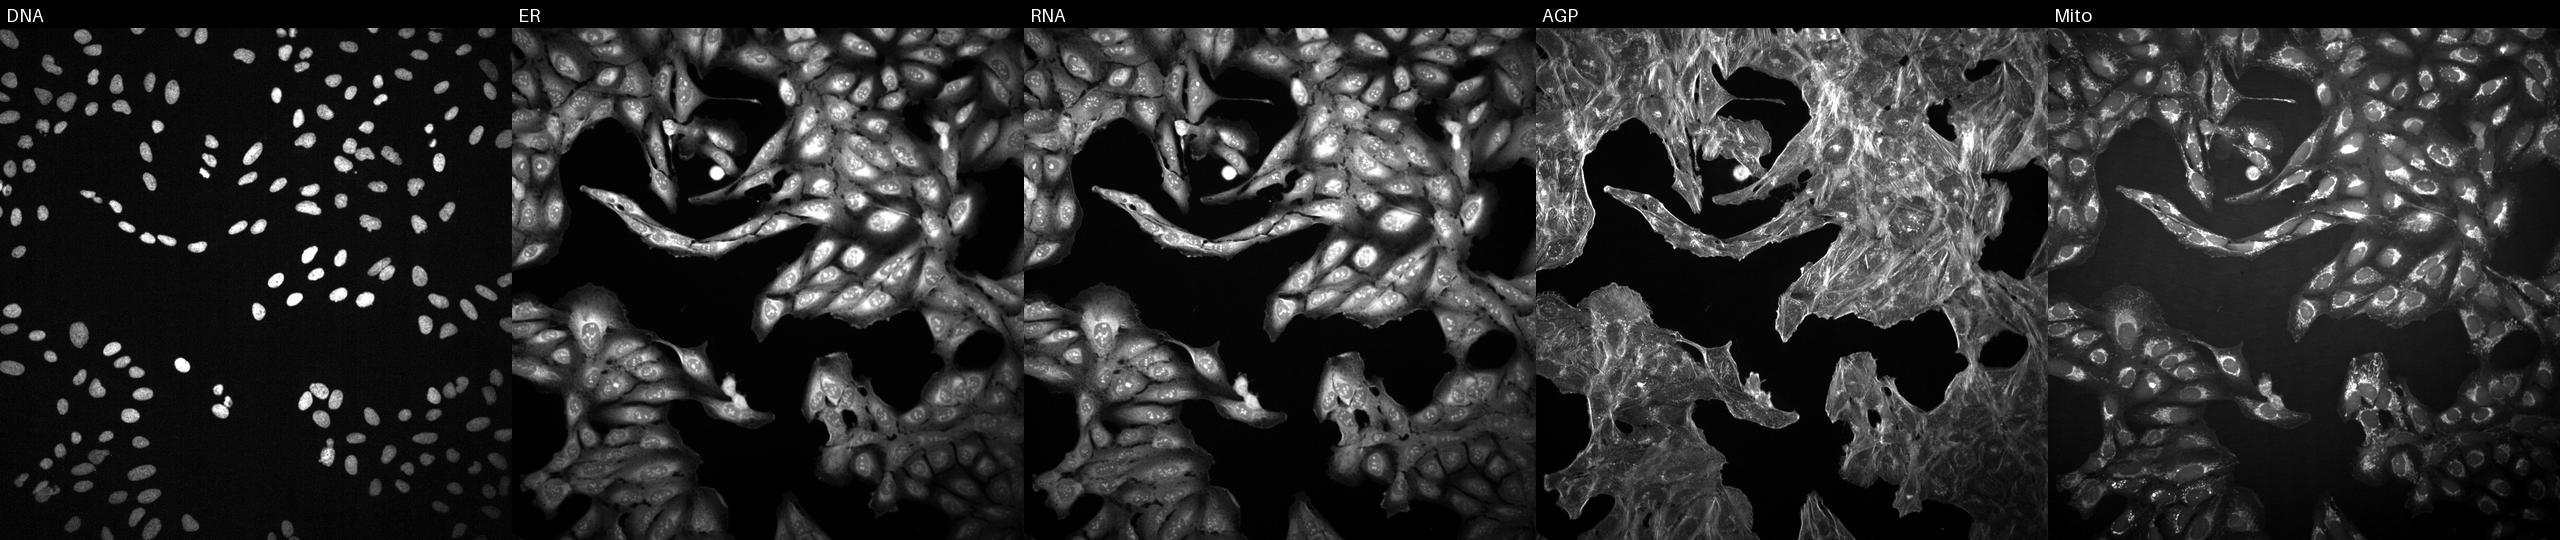
JUMP Cell Painting — TARGET2 plate. U2OS cells exposed to a small-molecule compound (InChIKey ZDXPYRJPNDTMRX-UHFFFAOYSA-N). Panels show, left to right, DNA, ER, RNA, AGP, and Mito. Source 2, plate 1053597936, well G22.